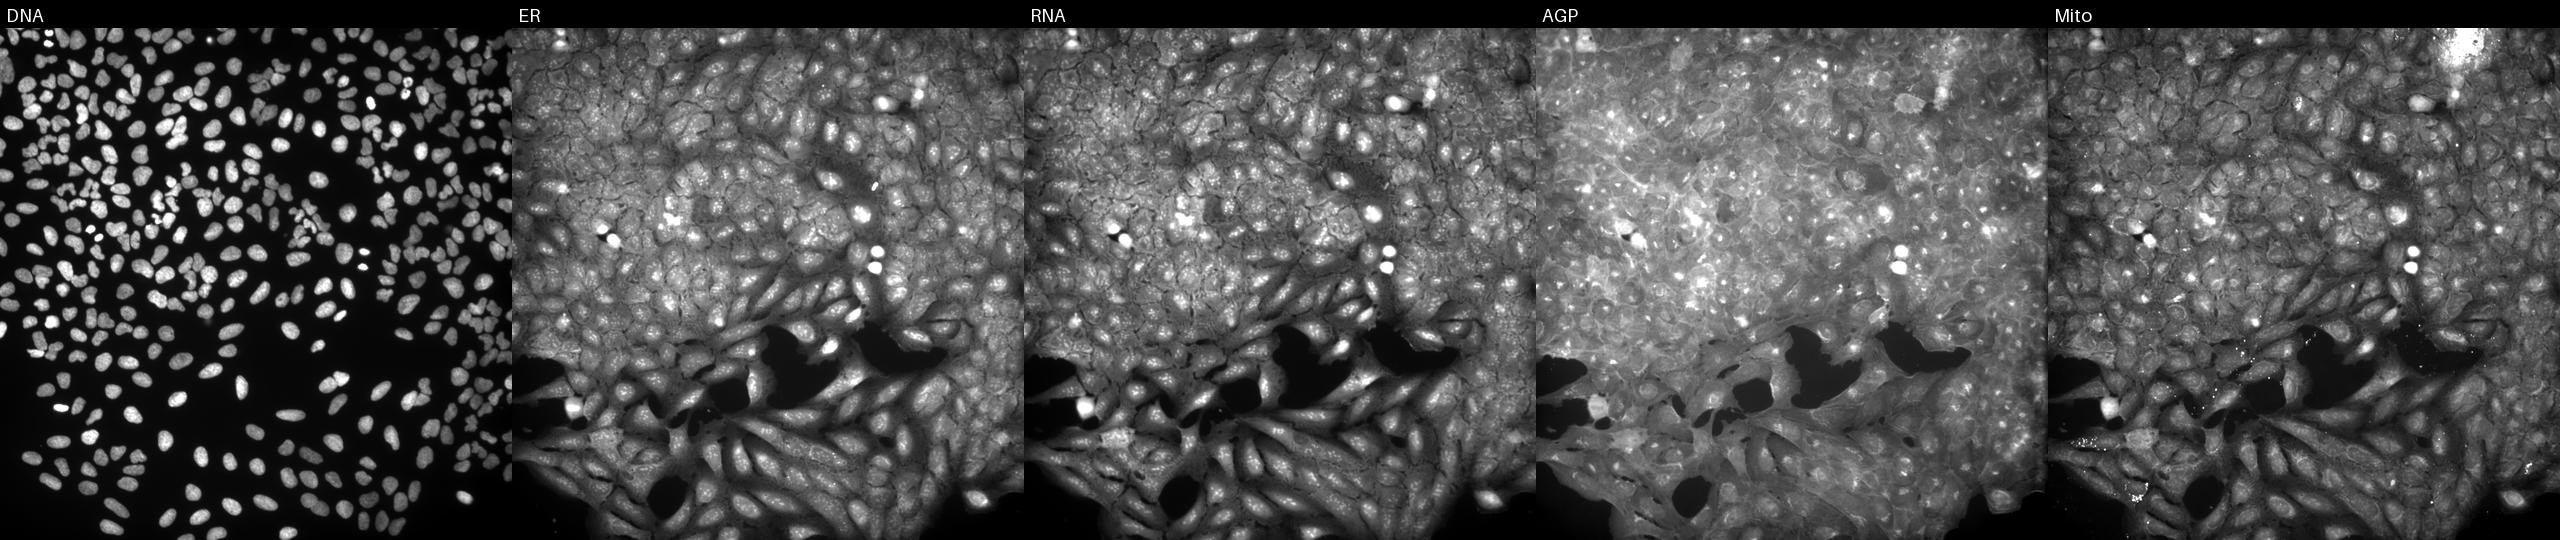
U2OS cells, Cell Painting assay, exposed to a small-molecule compound (InChIKey UIWUDYNTORXJAS-UHFFFAOYSA-N) [SMILES: O=S(=O)(CCN1CCCCC1)Oc1ccc(Cl)cc1Cl] (JUMP id JCP2022_089523). From left to right: Hoechst 33342, concanavalin A, SYTO 14, phalloidin and WGA, MitoTracker. Each panel is percentile-stretched 16-bit fluorescence. Source 9, plate GR00003382, well M28.